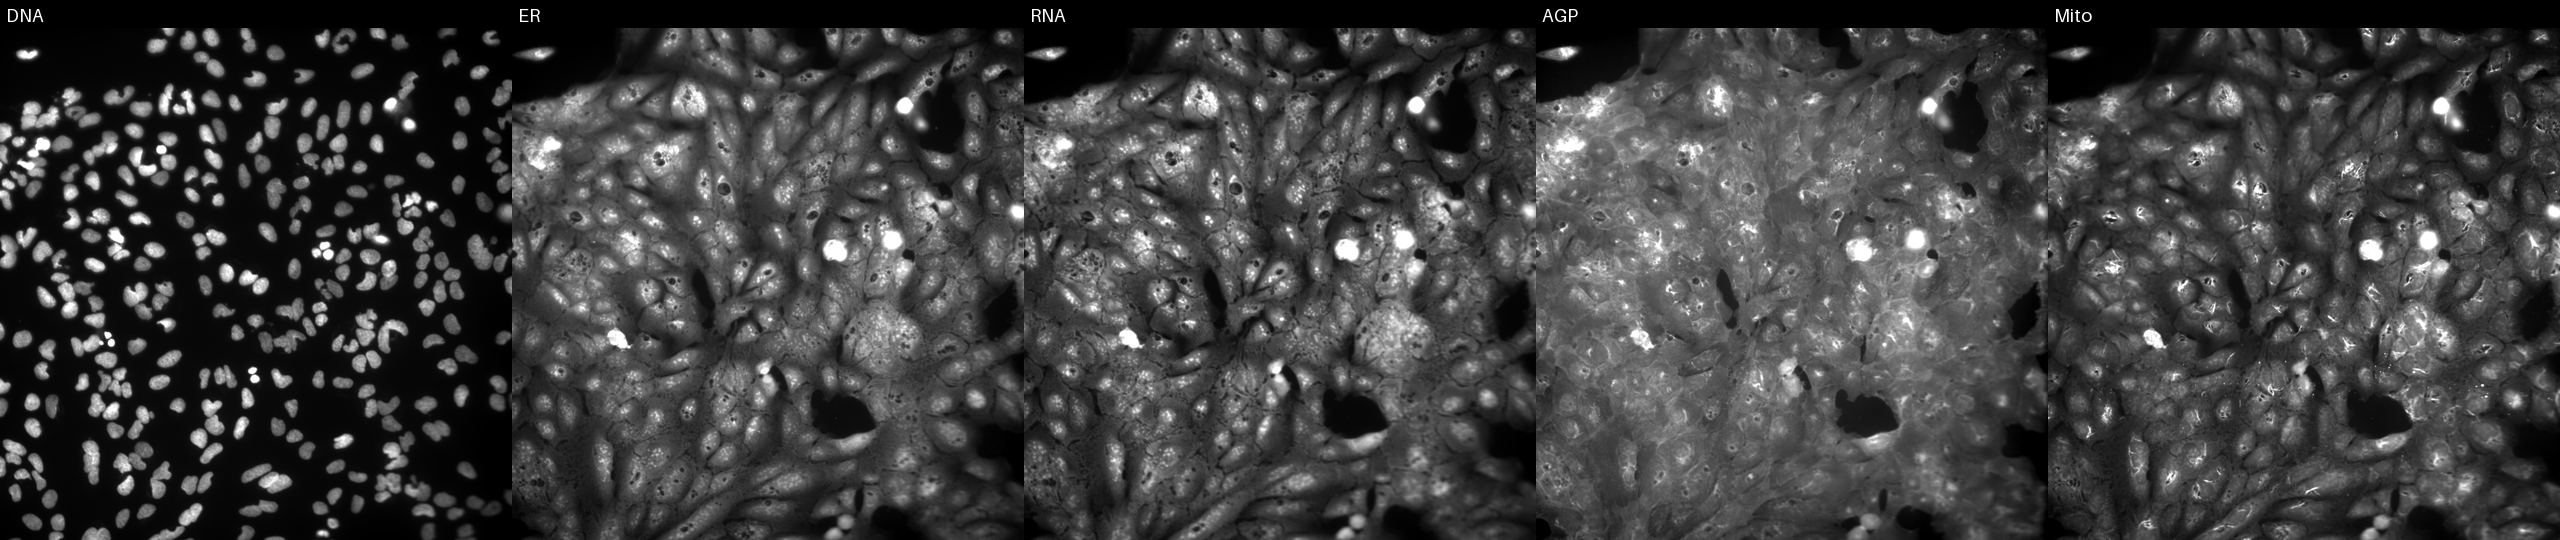
Panels show, left to right, DNA (nuclei); ER (endoplasmic reticulum); RNA (nucleoli and cytoplasmic RNA); AGP (actin cytoskeleton, Golgi, and plasma membrane); Mito (mitochondria). U2OS osteosarcoma cells treated with a small-molecule compound. Cell Painting assay, JUMP-CP dataset. Source 9, plate GR00003381, well AA43.